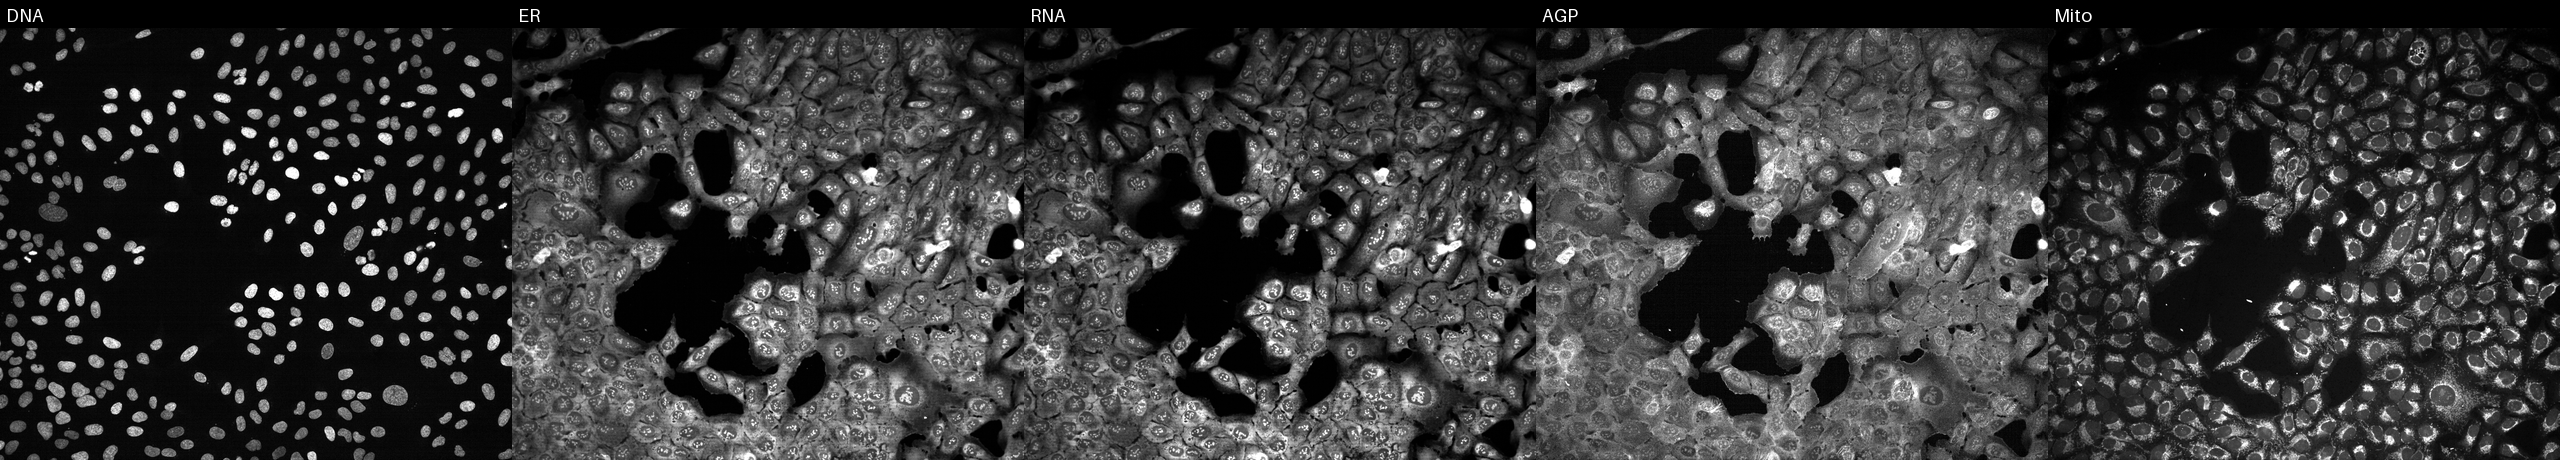
JUMP Cell Painting — CRISPR plate. U2OS cells with DHX30 knocked out by CRISPR (JUMP id JCP2022_801800). Panels show, left to right, Hoechst 33342, concanavalin A, SYTO 14, phalloidin and WGA, MitoTracker.